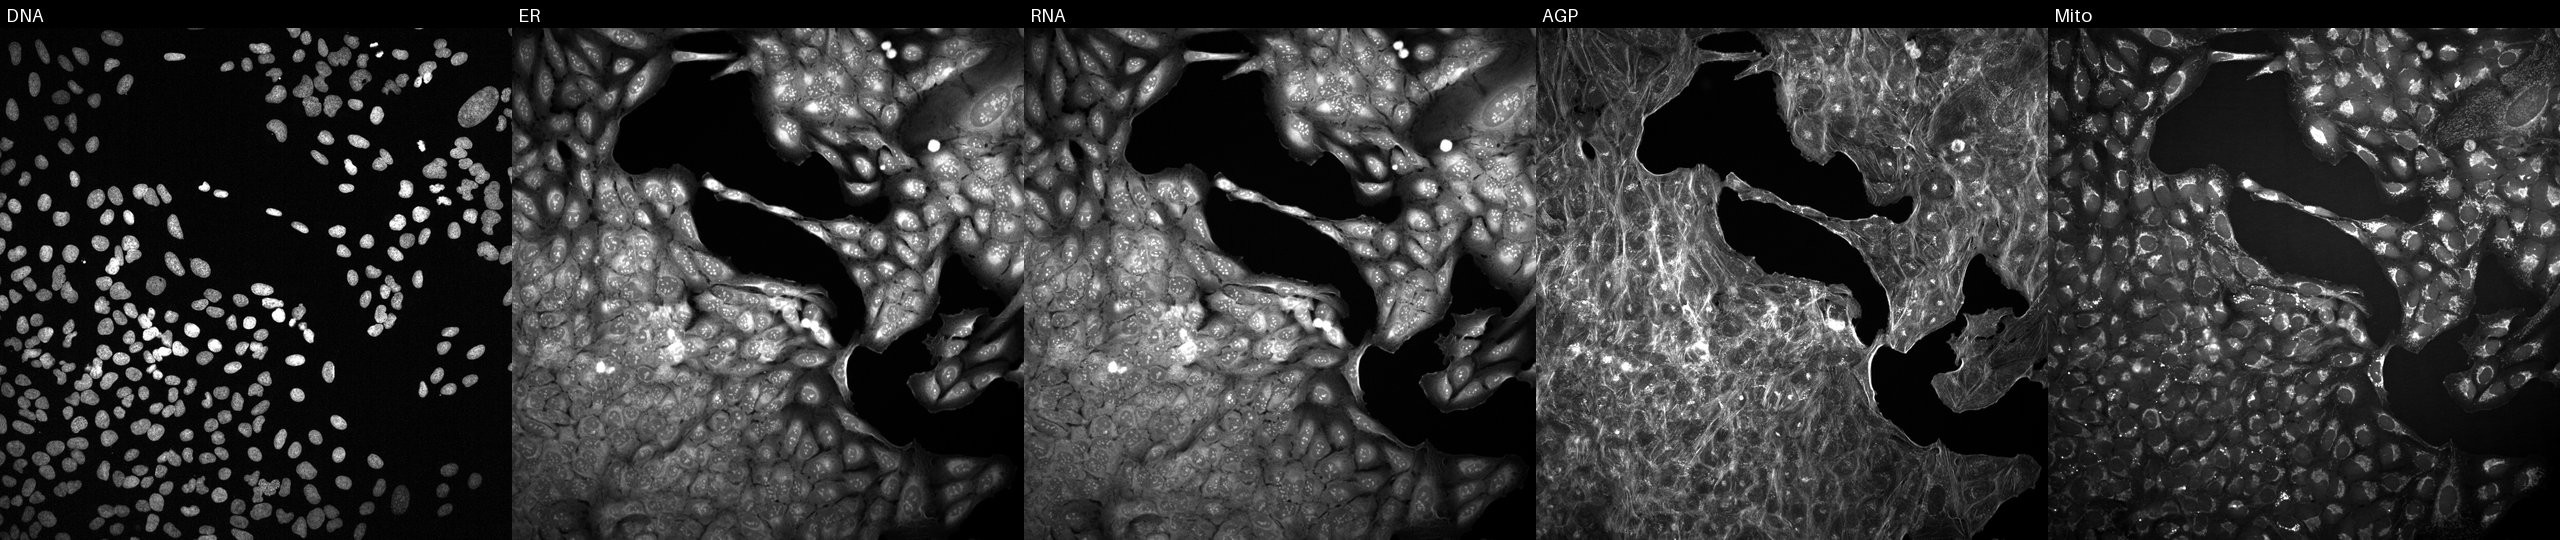
JUMP Cell Painting — TARGET2 plate. U2OS cells treated with a small-molecule compound [SMILES: Cn1c(=O)c2c(ncn2CC(O)CO)n(C)c1=O]. From left to right: Hoechst 33342, concanavalin A, SYTO 14, phalloidin and WGA, MitoTracker.